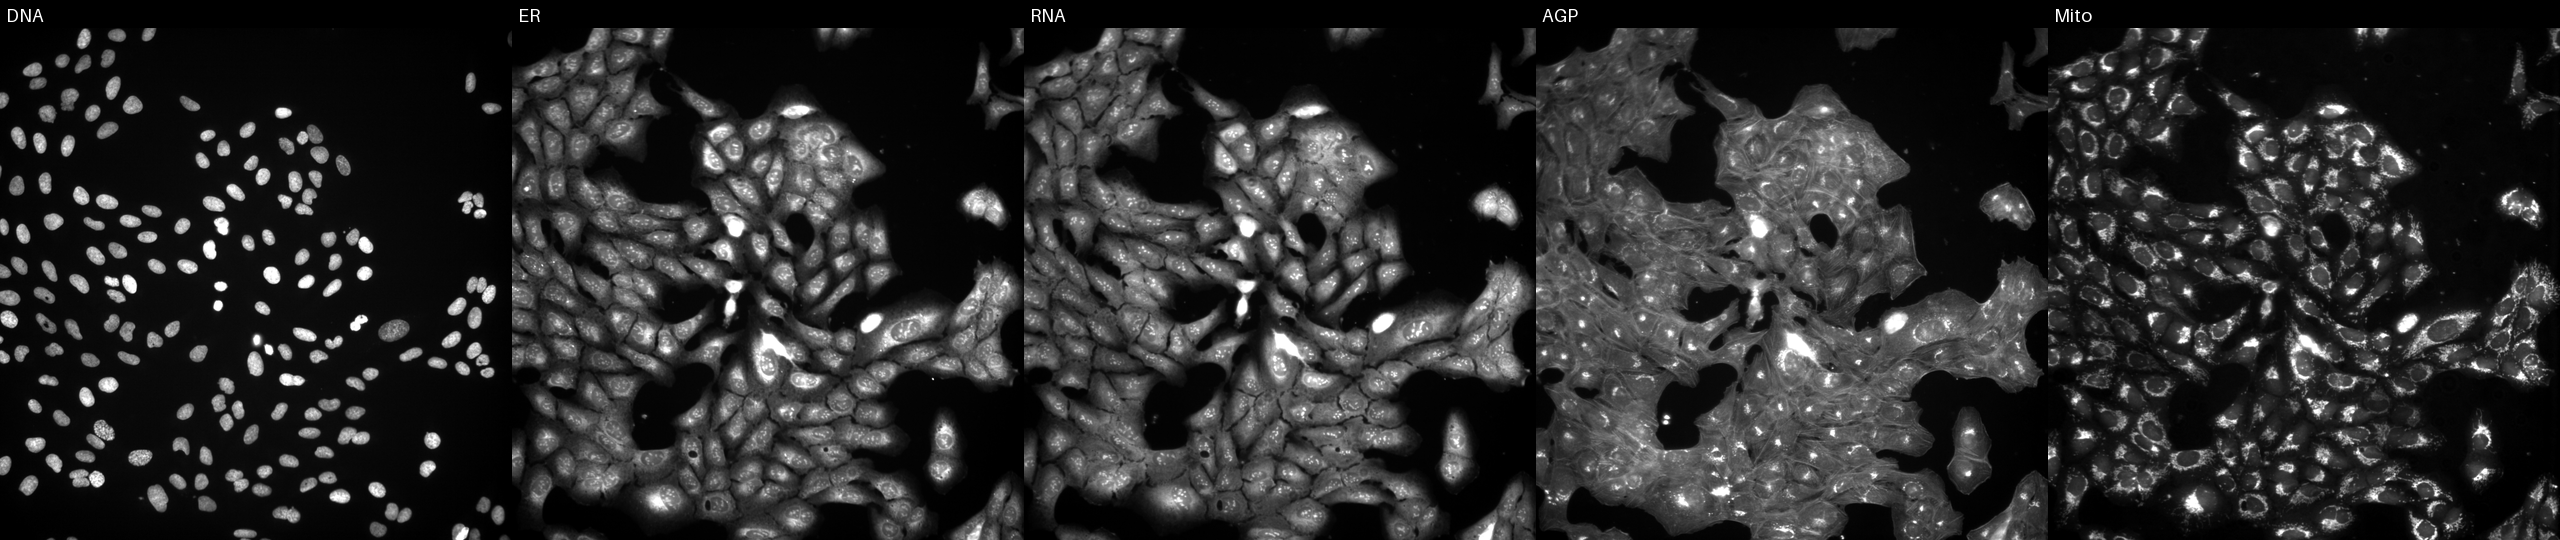
This image strip shows the five Cell Painting channels for a single field of U2OS cells perturbed with a small-molecule compound (InChIKey GCUCIFQCGJIRNT-UHFFFAOYSA-N) (JUMP id JCP2022_024601). From left to right: DNA (nuclei); ER (endoplasmic reticulum); RNA (nucleoli and cytoplasmic RNA); AGP (actin cytoskeleton, Golgi, and plasma membrane); Mito (mitochondria).